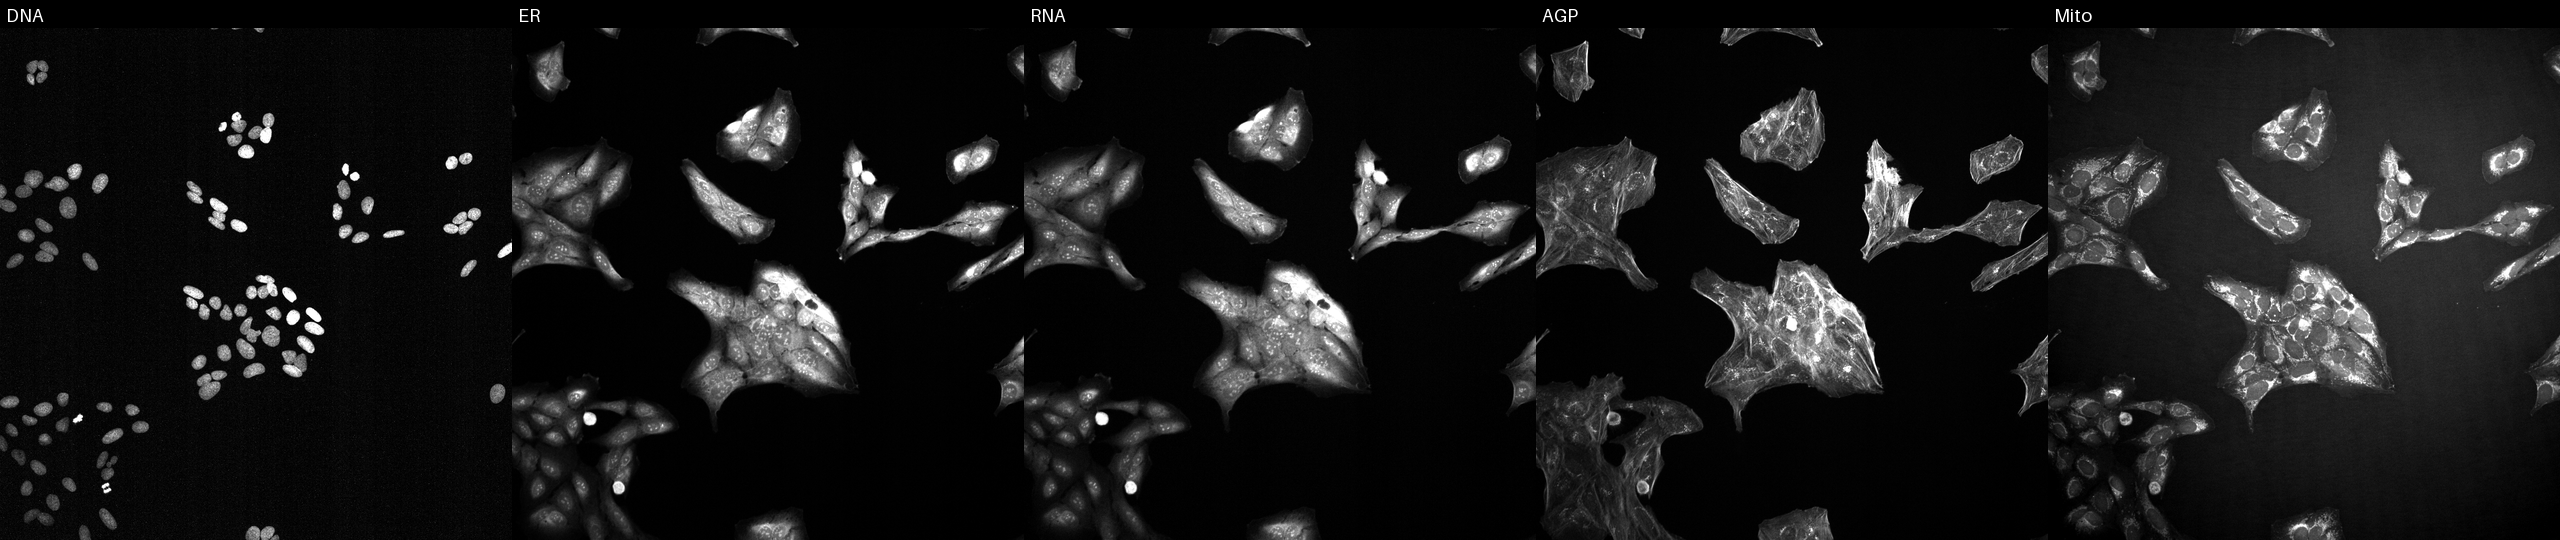
JUMP Cell Painting — TARGET2 plate. U2OS cells treated with a small-molecule compound (InChIKey FNHKPVJBJVTLMP-UHFFFAOYSA-N). The five panels, left to right, show Hoechst 33342, concanavalin A, SYTO 14, phalloidin and WGA, MitoTracker.